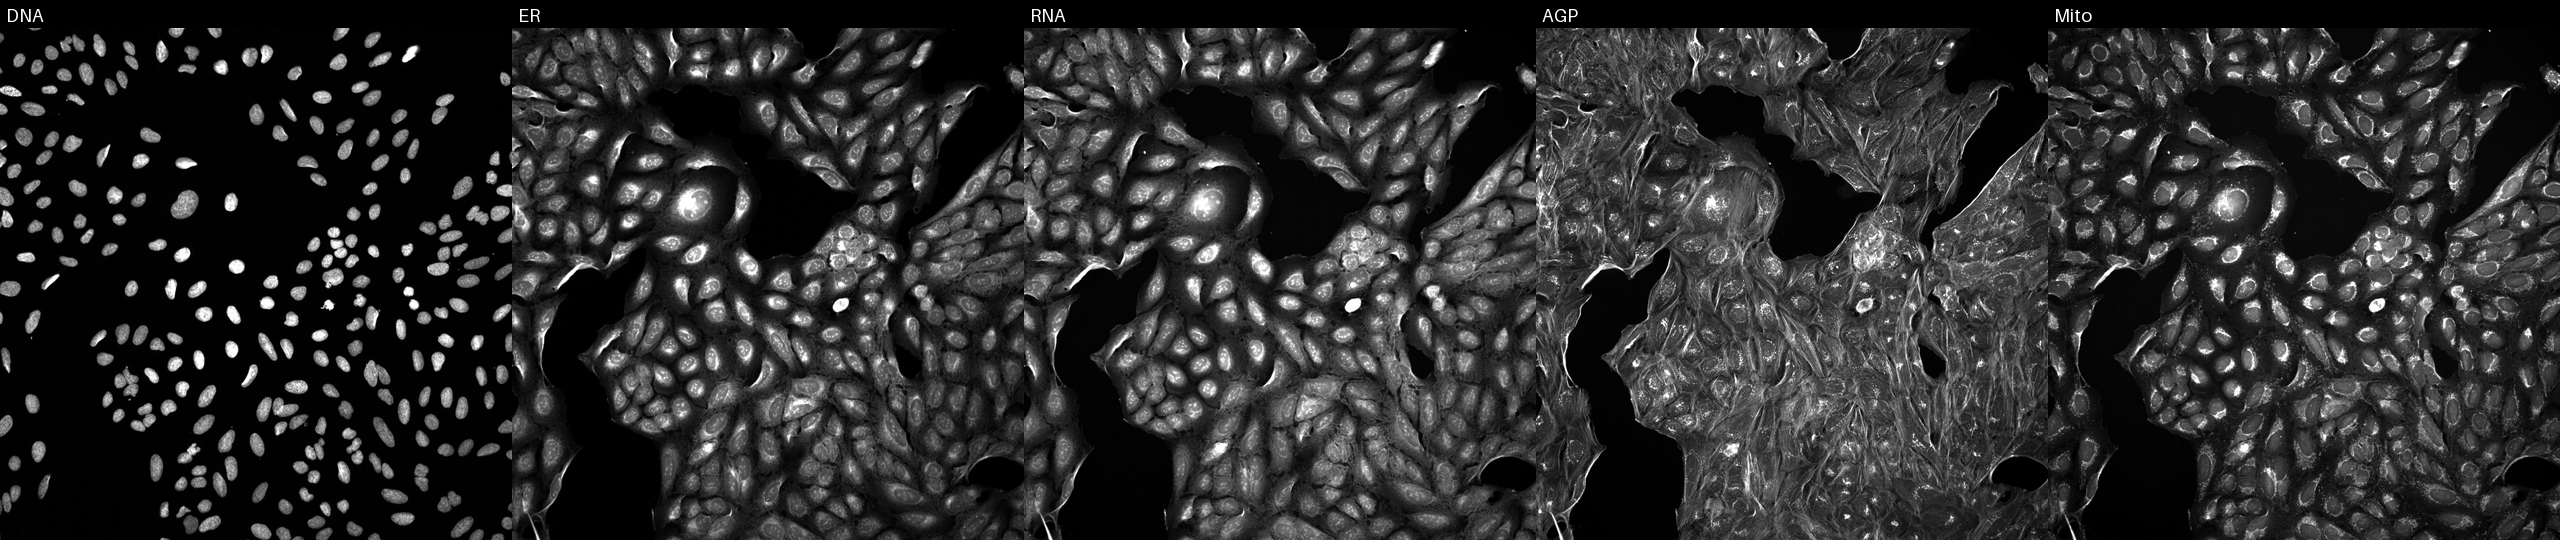
Five-channel Cell Painting image of U2OS cells treated with a small-molecule compound (JUMP id JCP2022_079715). Panels show, left to right, DNA (nuclei); ER (endoplasmic reticulum); RNA (nucleoli and cytoplasmic RNA); AGP (actin cytoskeleton, Golgi, and plasma membrane); Mito (mitochondria).